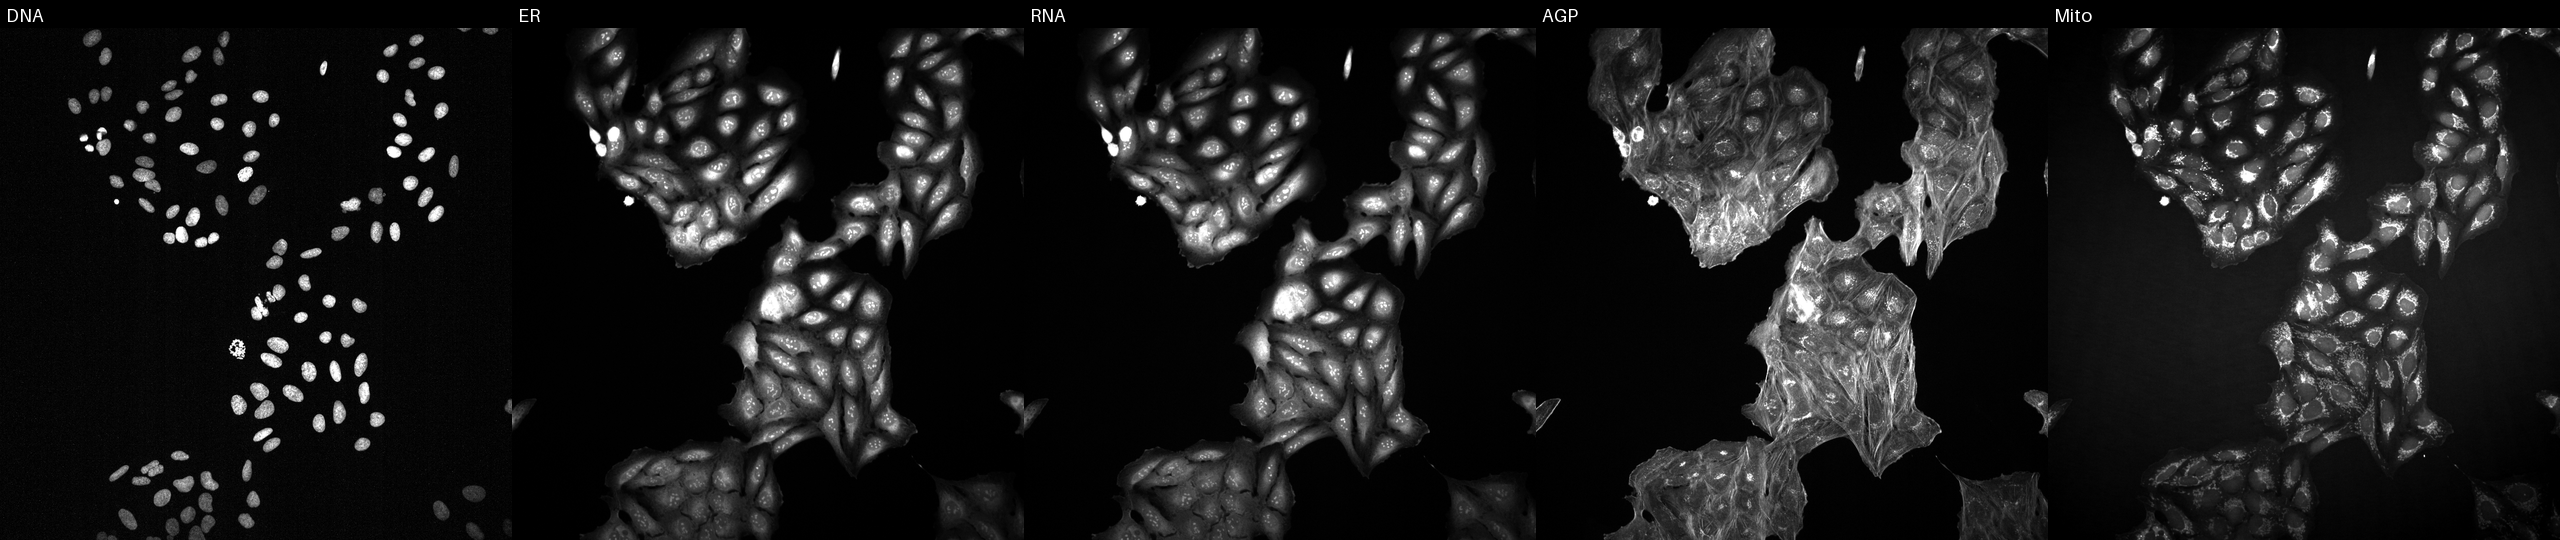
High-content fluorescence microscopy (Cell Painting). Cell line: U2OS. Perturbation: treated with quinidine (positive-control compound). From left to right: Hoechst 33342, concanavalin A, SYTO 14, phalloidin and WGA, MitoTracker. Source 2, plate 1053600674, well A02.